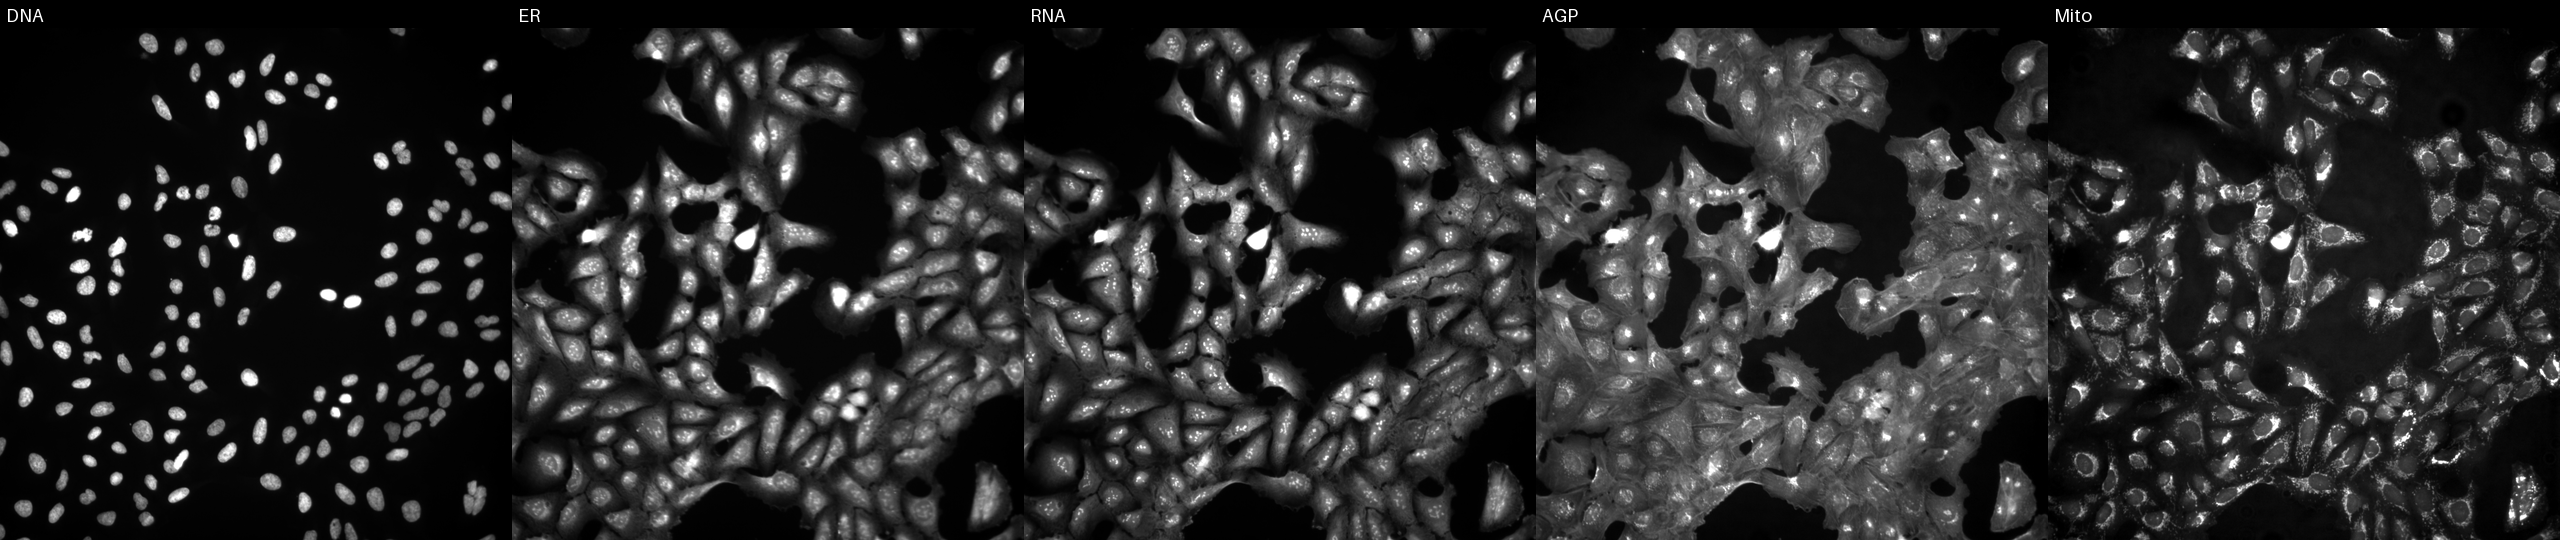
This image strip shows the five Cell Painting channels for a single field of U2OS cells in an empty control well (no perturbation). From left to right: DNA, ER, RNA, AGP, and Mito.